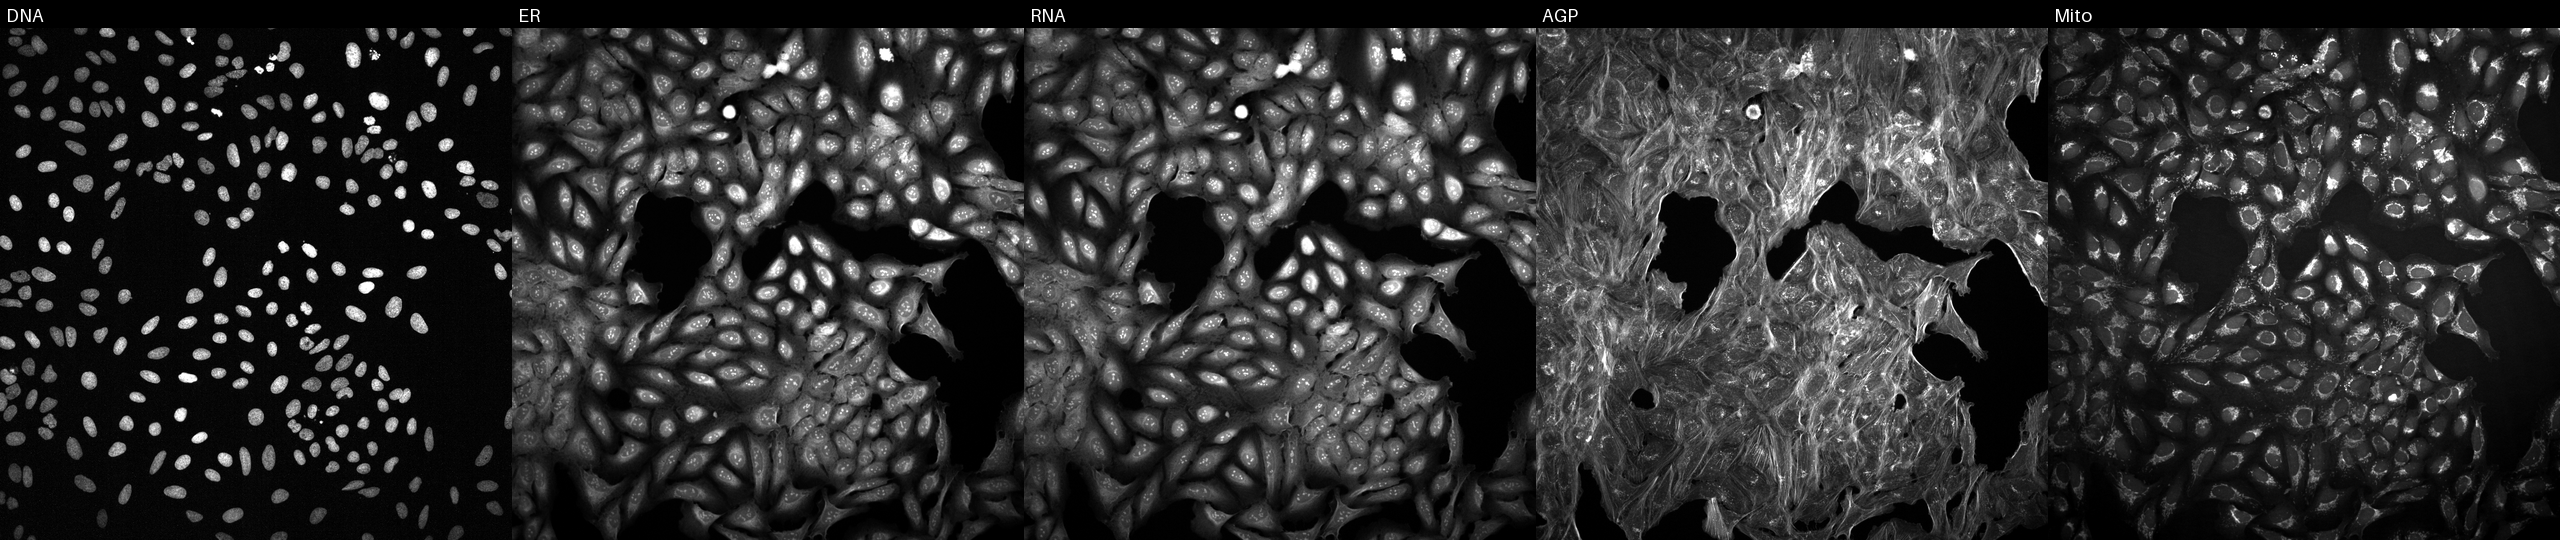
JUMP Cell Painting — TARGET2 plate. U2OS cells perturbed with a small-molecule compound (InChIKey MQQNFDZXWVTQEH-UHFFFAOYSA-N) (JUMP id JCP2022_055904). From left to right: DNA, ER, RNA, AGP, and Mito.